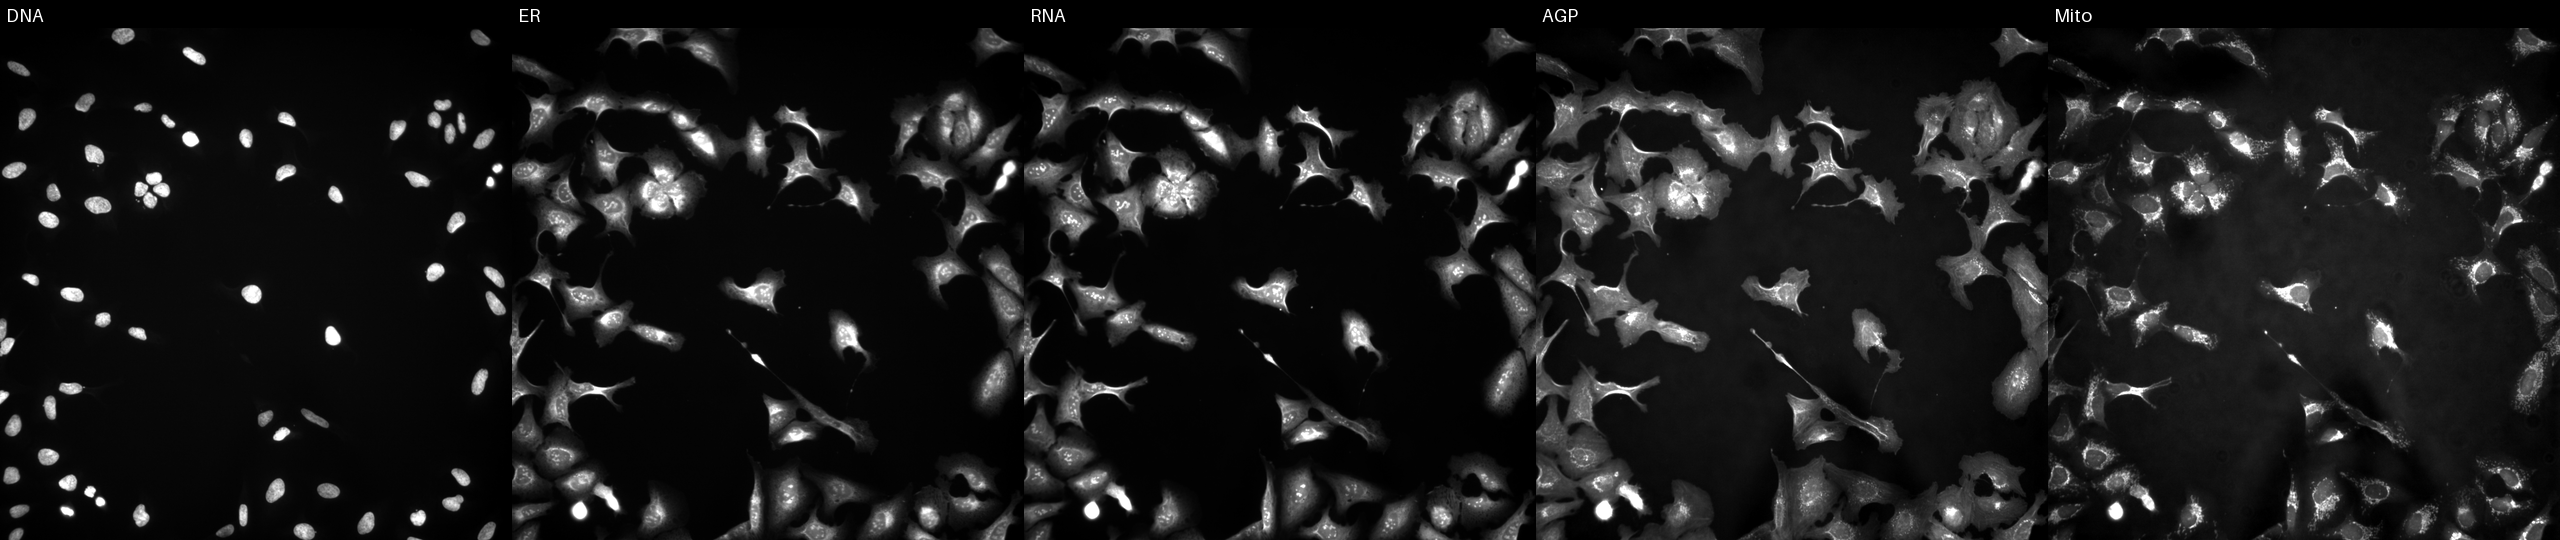
This image strip shows the five Cell Painting channels for a single field of U2OS cells transduced with an ORF construct for RPN2. From left to right: Hoechst 33342, concanavalin A, SYTO 14, phalloidin and WGA, MitoTracker.